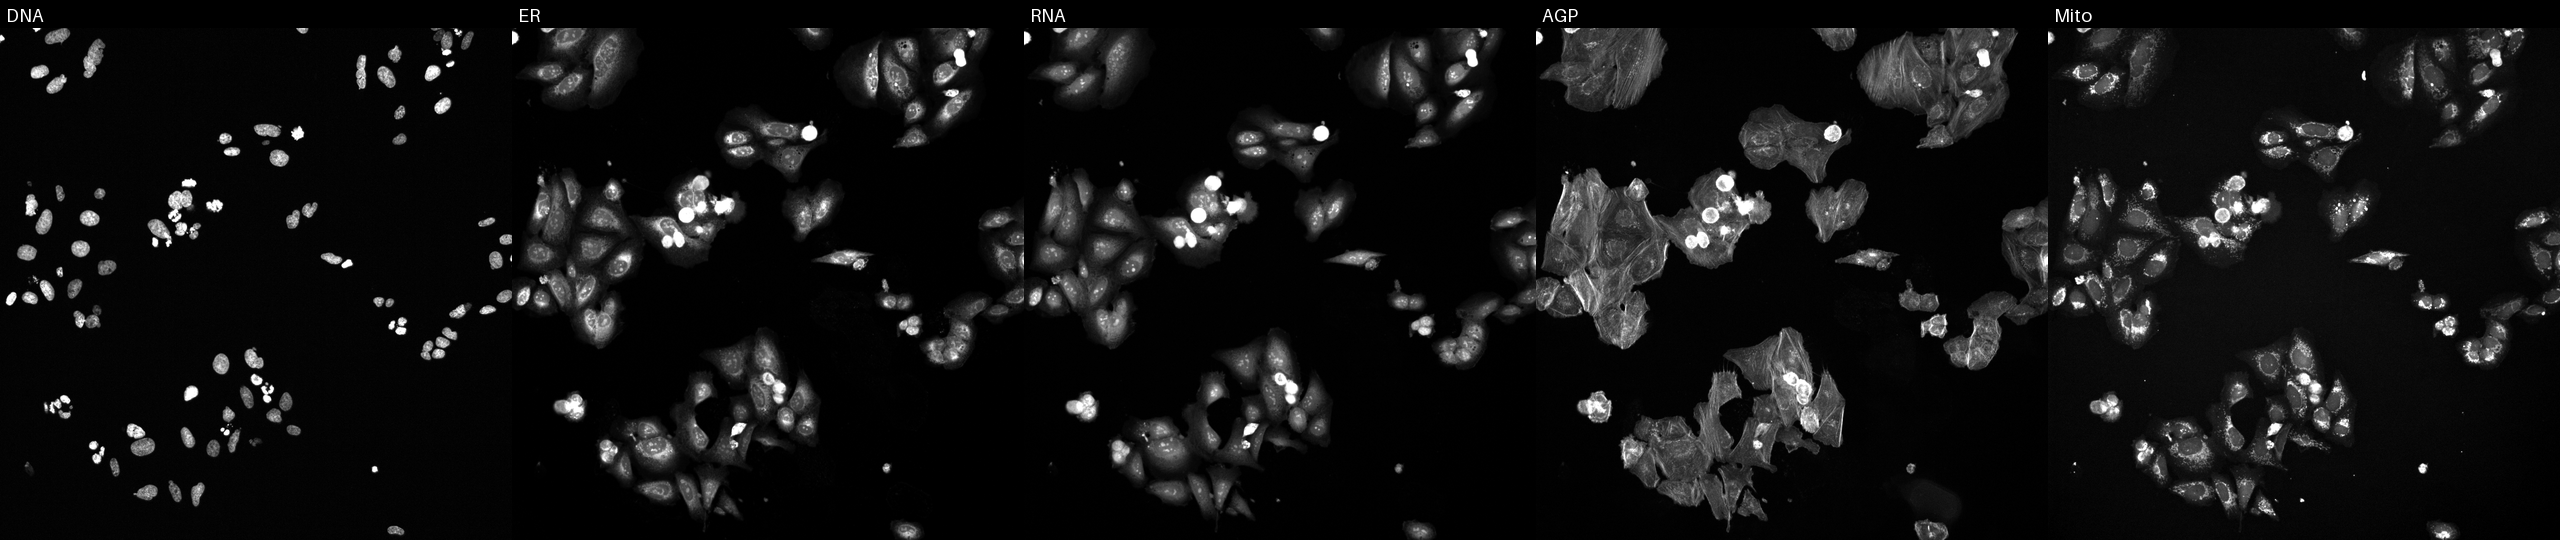
U2OS cells, Cell Painting assay, perturbed with a small-molecule compound (InChIKey MQHDZDURNIZPQV-UHFFFAOYSA-N) [SMILES: Cc1ccc2[nH]c(=NC(=O)c3cc(C)nc4c3c(C)nn4C)sc2c1]. The five panels, left to right, show DNA (nuclei); ER (endoplasmic reticulum); RNA (nucleoli and cytoplasmic RNA); AGP (actin cytoskeleton, Golgi, and plasma membrane); Mito (mitochondria). Each panel is percentile-stretched 16-bit fluorescence.